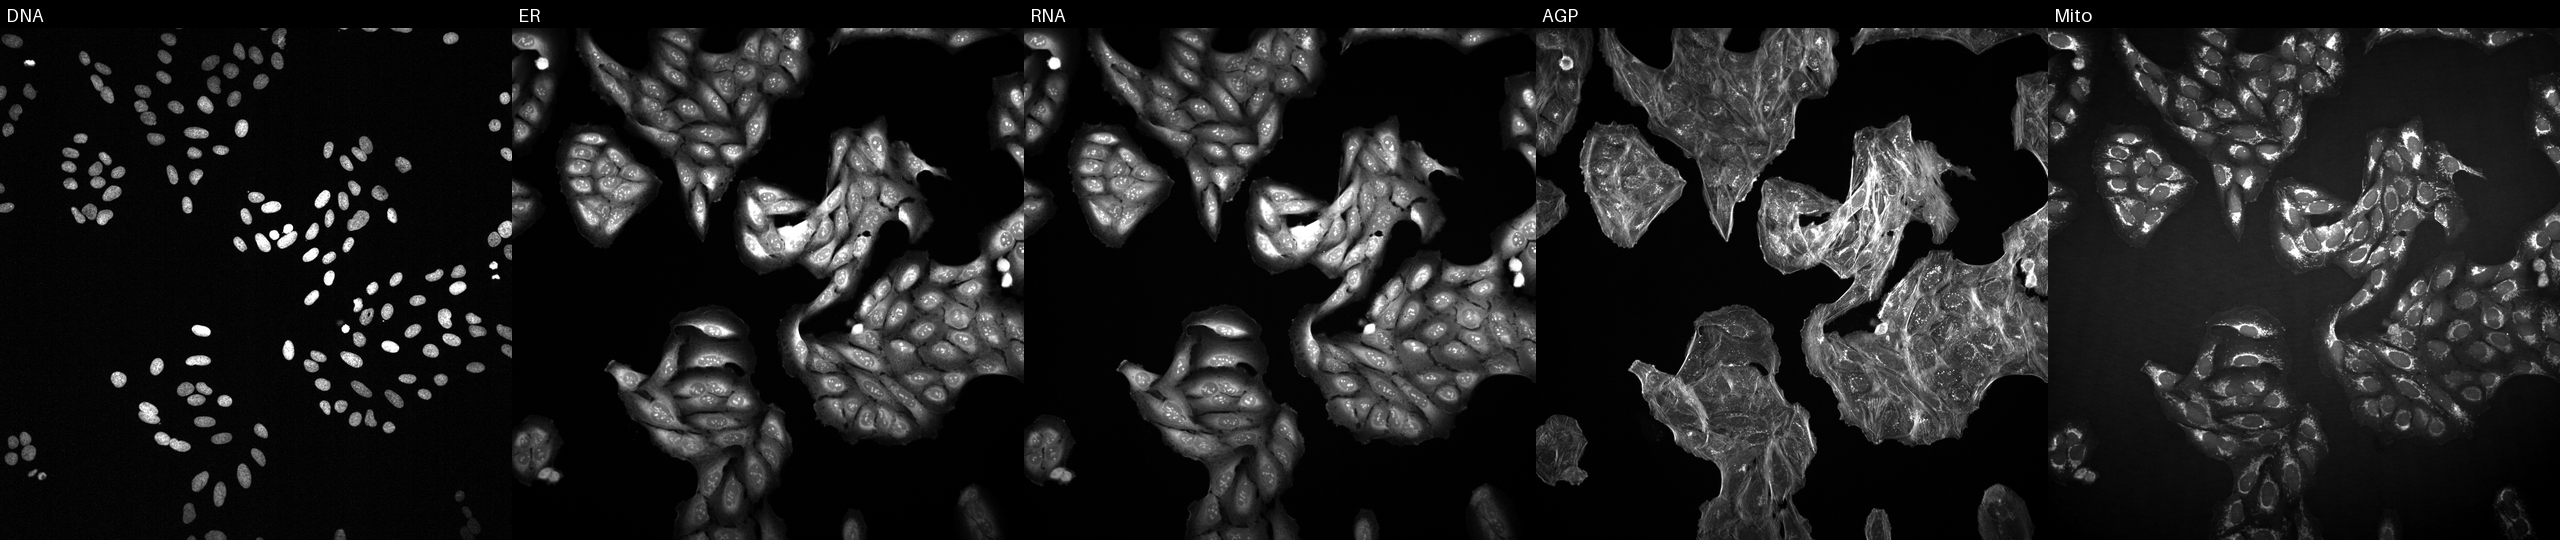
JUMP Cell Painting — COMPOUND plate. U2OS cells treated with a small-molecule compound (InChIKey QFOMORMHDMJFDX-UHFFFAOYSA-N). Channels (left→right): DNA, ER, RNA, AGP, and Mito.